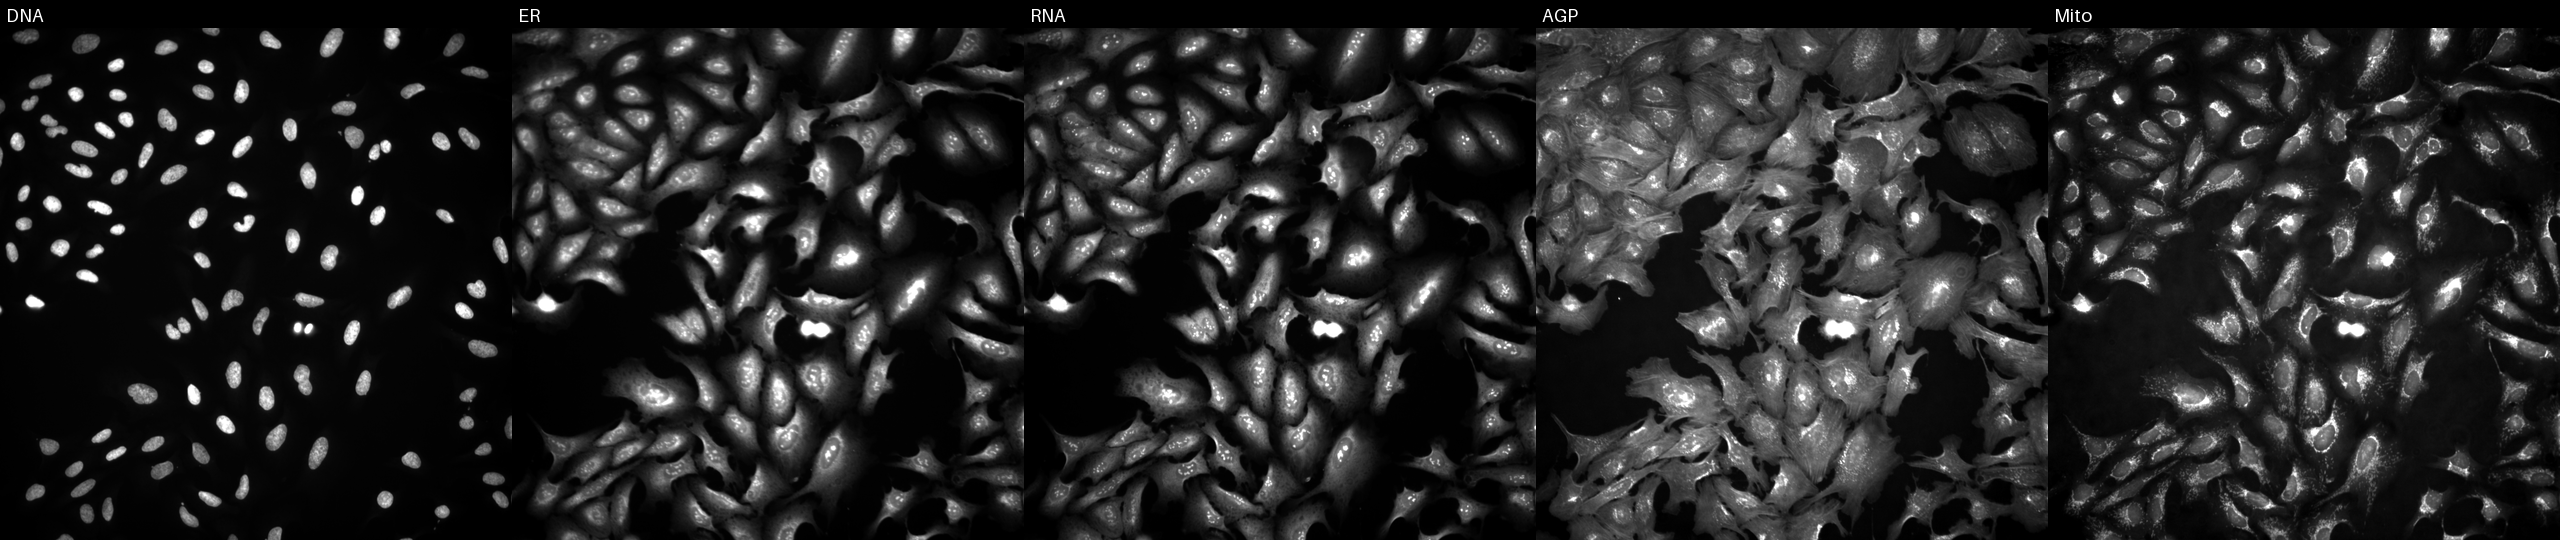
JUMP Cell Painting — ORF plate. U2OS cells transduced with an ORF construct for CKS2 (JUMP id JCP2022_913621). Channels (left→right): DNA, ER, RNA, AGP, and Mito. Source 4, plate BR00123945, well F05.